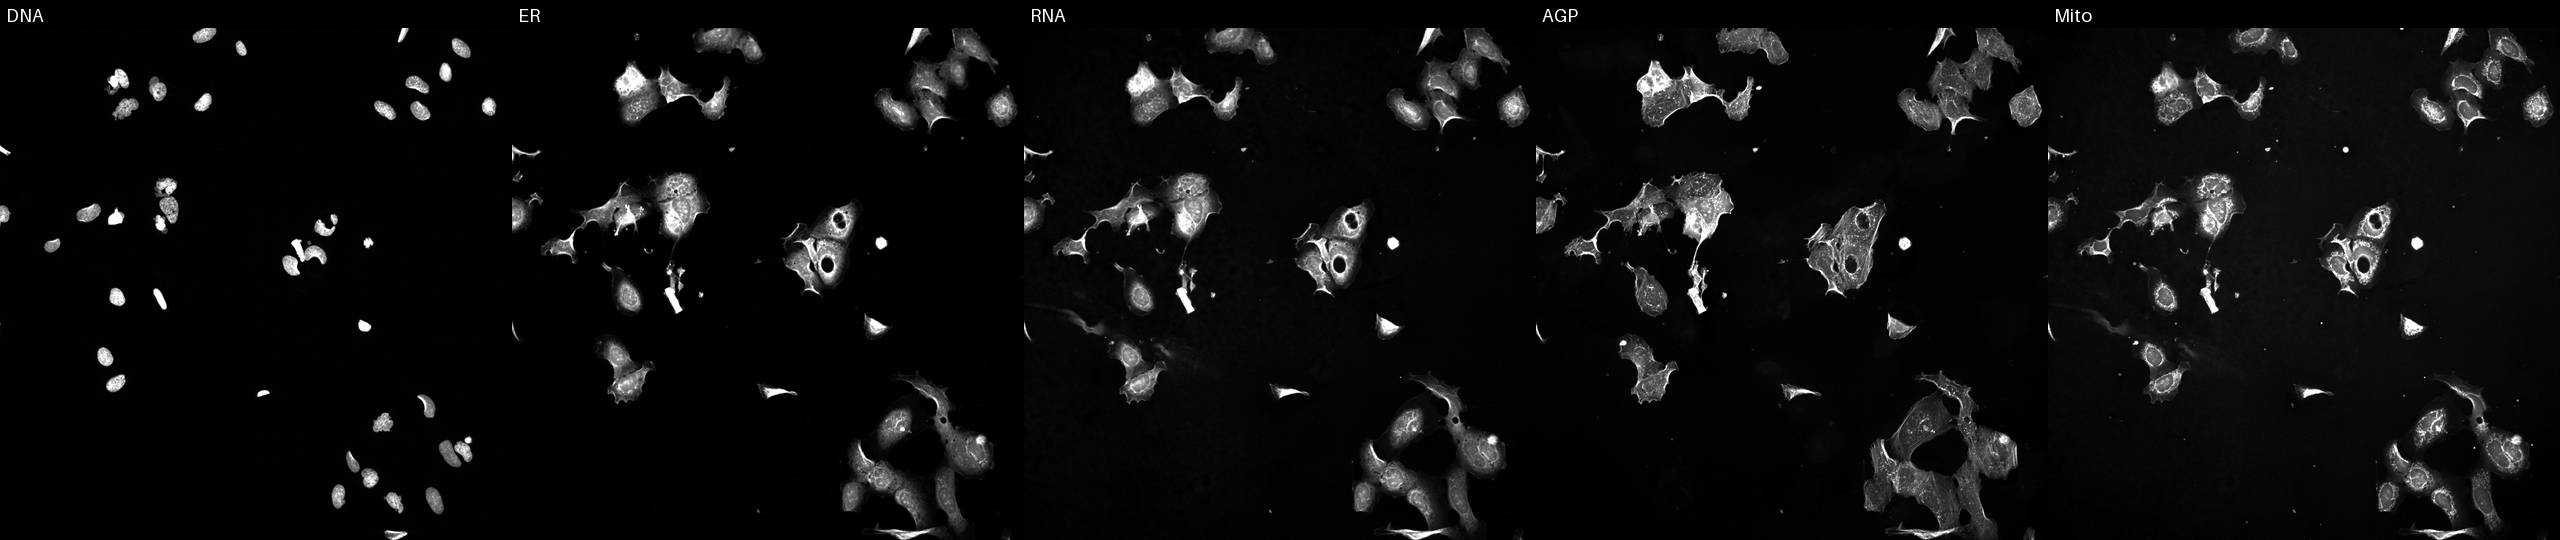
JUMP Cell Painting — TARGET2 plate. U2OS cells exposed to a small-molecule compound (InChIKey CWHUFRVAEUJCEF-UHFFFAOYSA-N) (JUMP id JCP2022_013856). From left to right: DNA, ER, RNA, AGP, and Mito.